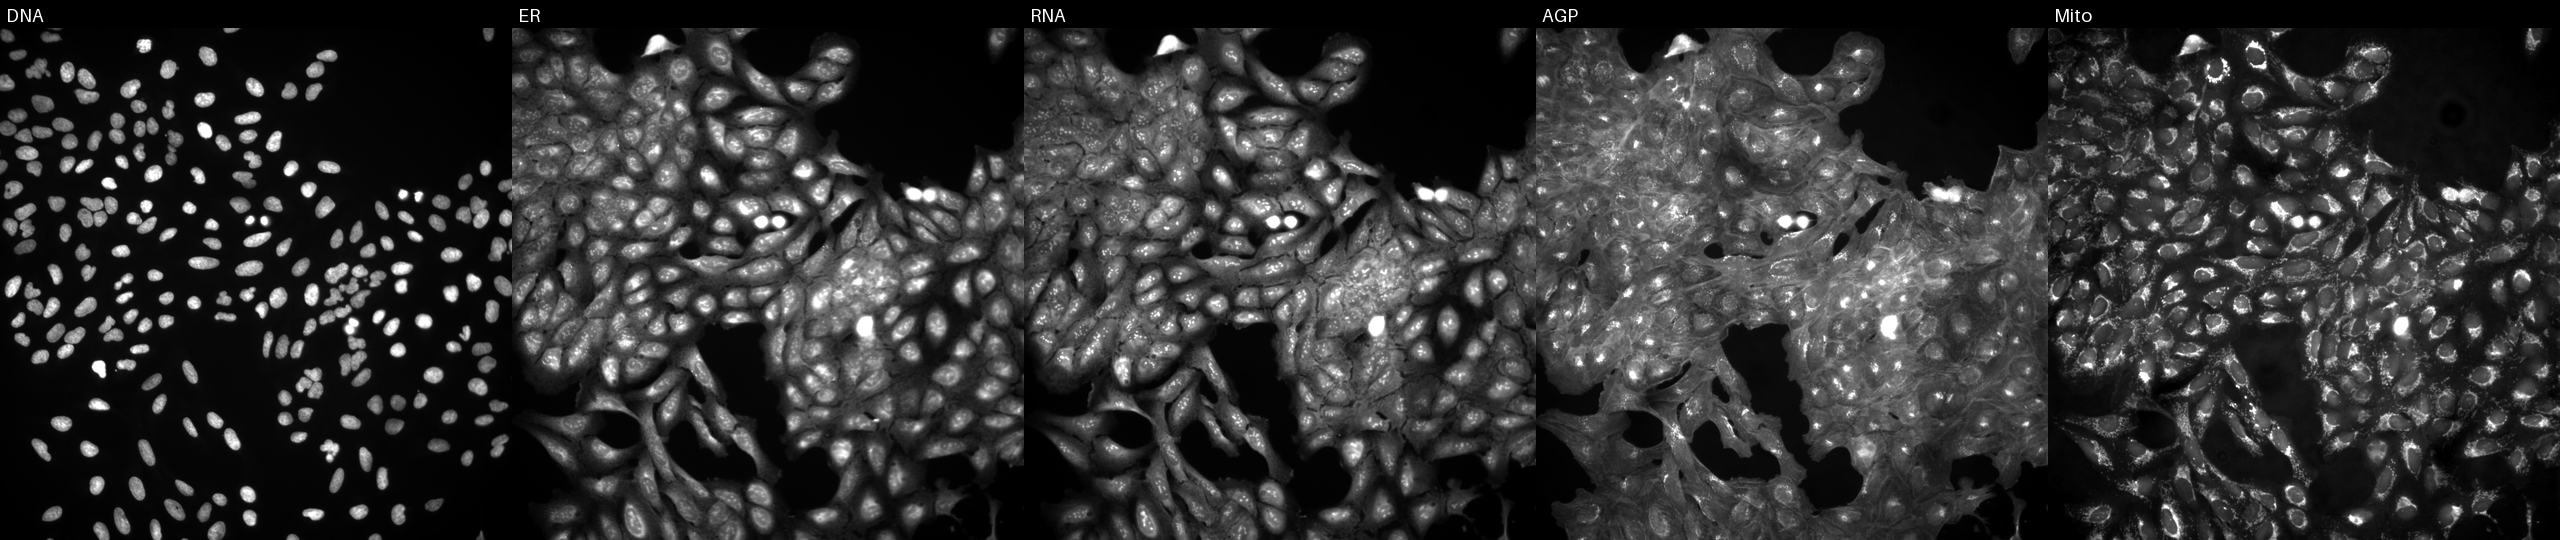
This image strip shows the five Cell Painting channels for a single field of U2OS cells untreated (empty-well control) (JUMP id JCP2022_999999). From left to right: DNA (nuclei); ER (endoplasmic reticulum); RNA (nucleoli and cytoplasmic RNA); AGP (actin cytoskeleton, Golgi, and plasma membrane); Mito (mitochondria). Source 4, plate BR00123946, well A18.